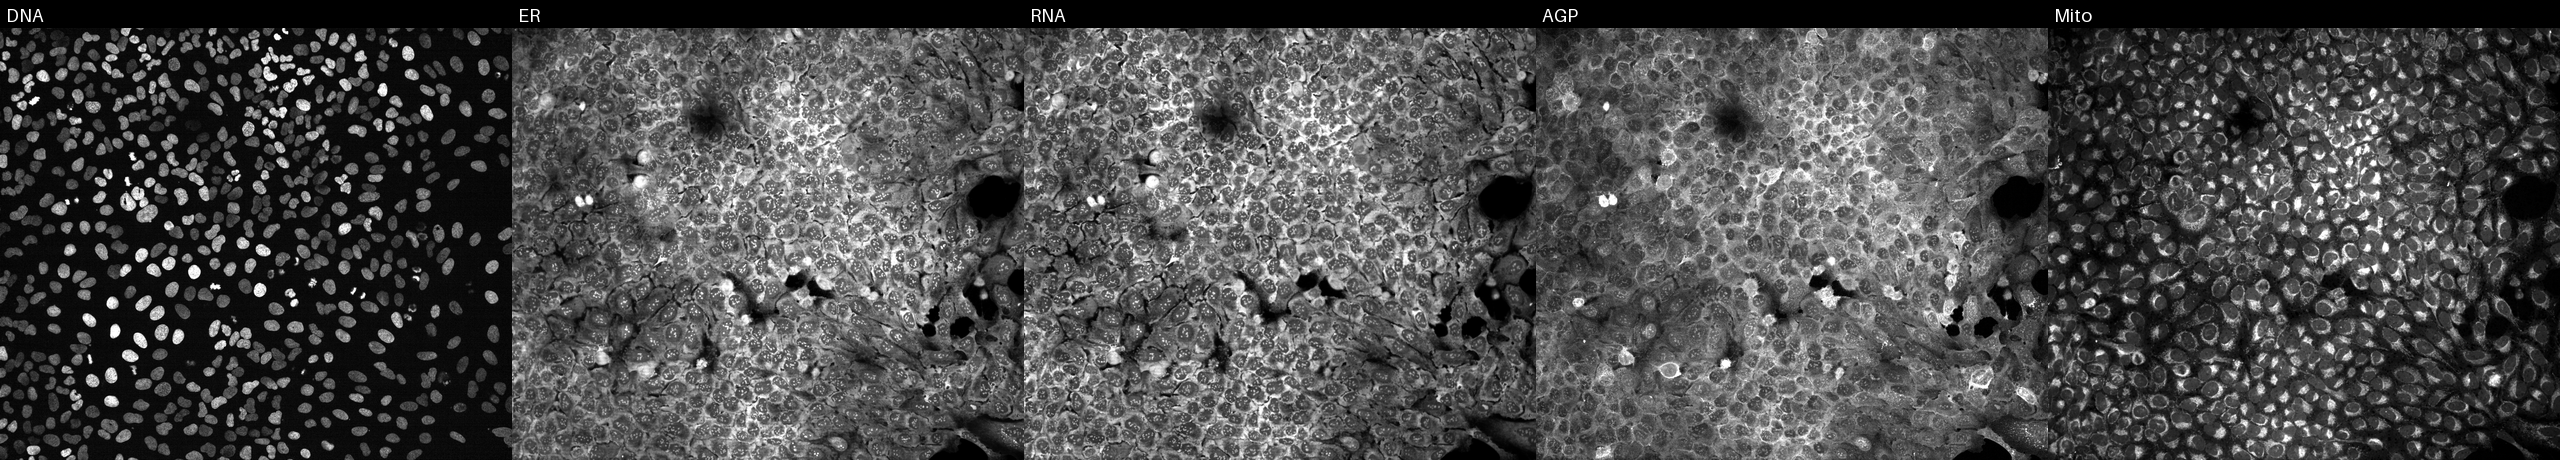
This image strip shows the five Cell Painting channels for a single field of U2OS cells exposed to DMSO alone as a negative control. Panels show, left to right, DNA, ER, RNA, AGP, and Mito.